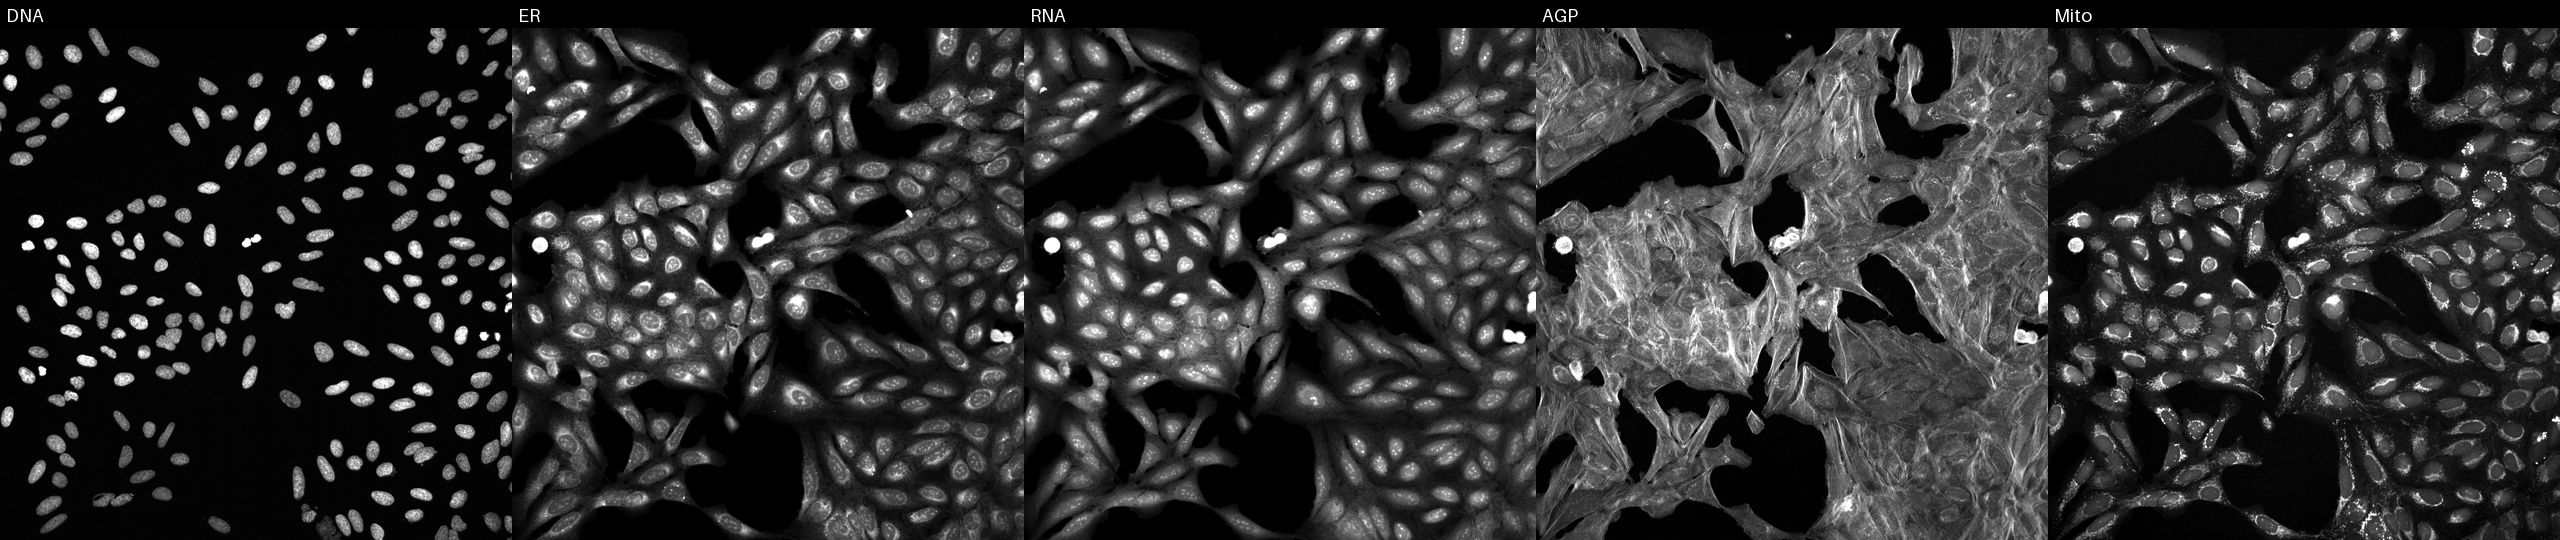
JUMP Cell Painting — TARGET2 plate. U2OS cells treated with a small-molecule compound [SMILES: O=C1NC(=O)C2(CCOc3ccc(F)cc32)N1]. From left to right: DNA, ER, RNA, AGP, and Mito.